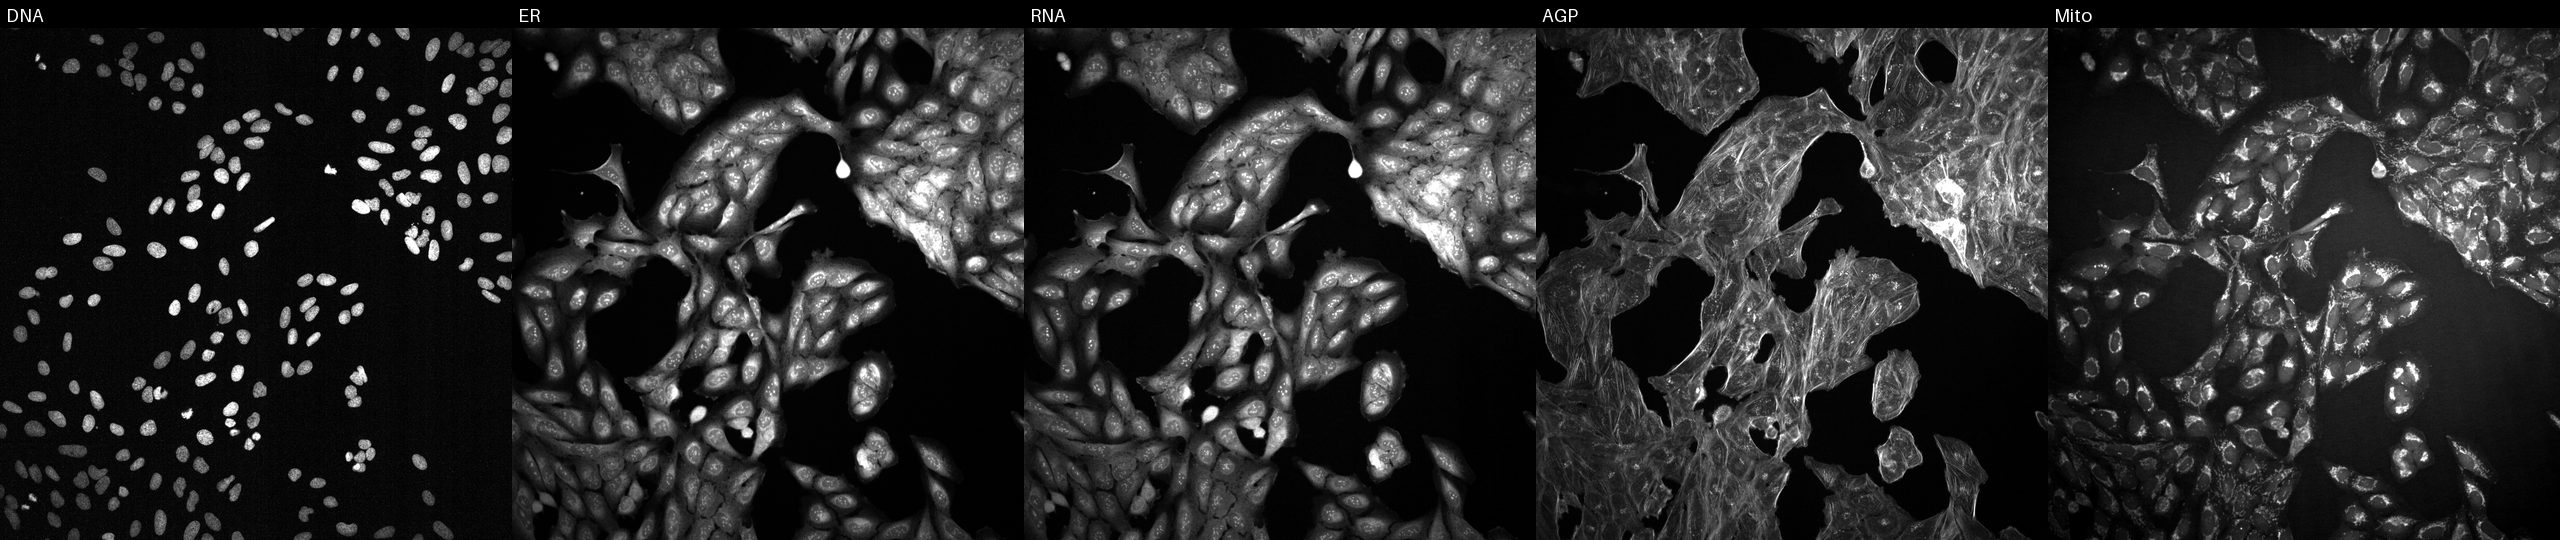
JUMP Cell Painting — TARGET2 plate. U2OS cells exposed to the positive-control compound quinidine (JUMP id JCP2022_050797). Channels (left→right): DNA, ER, RNA, AGP, and Mito.